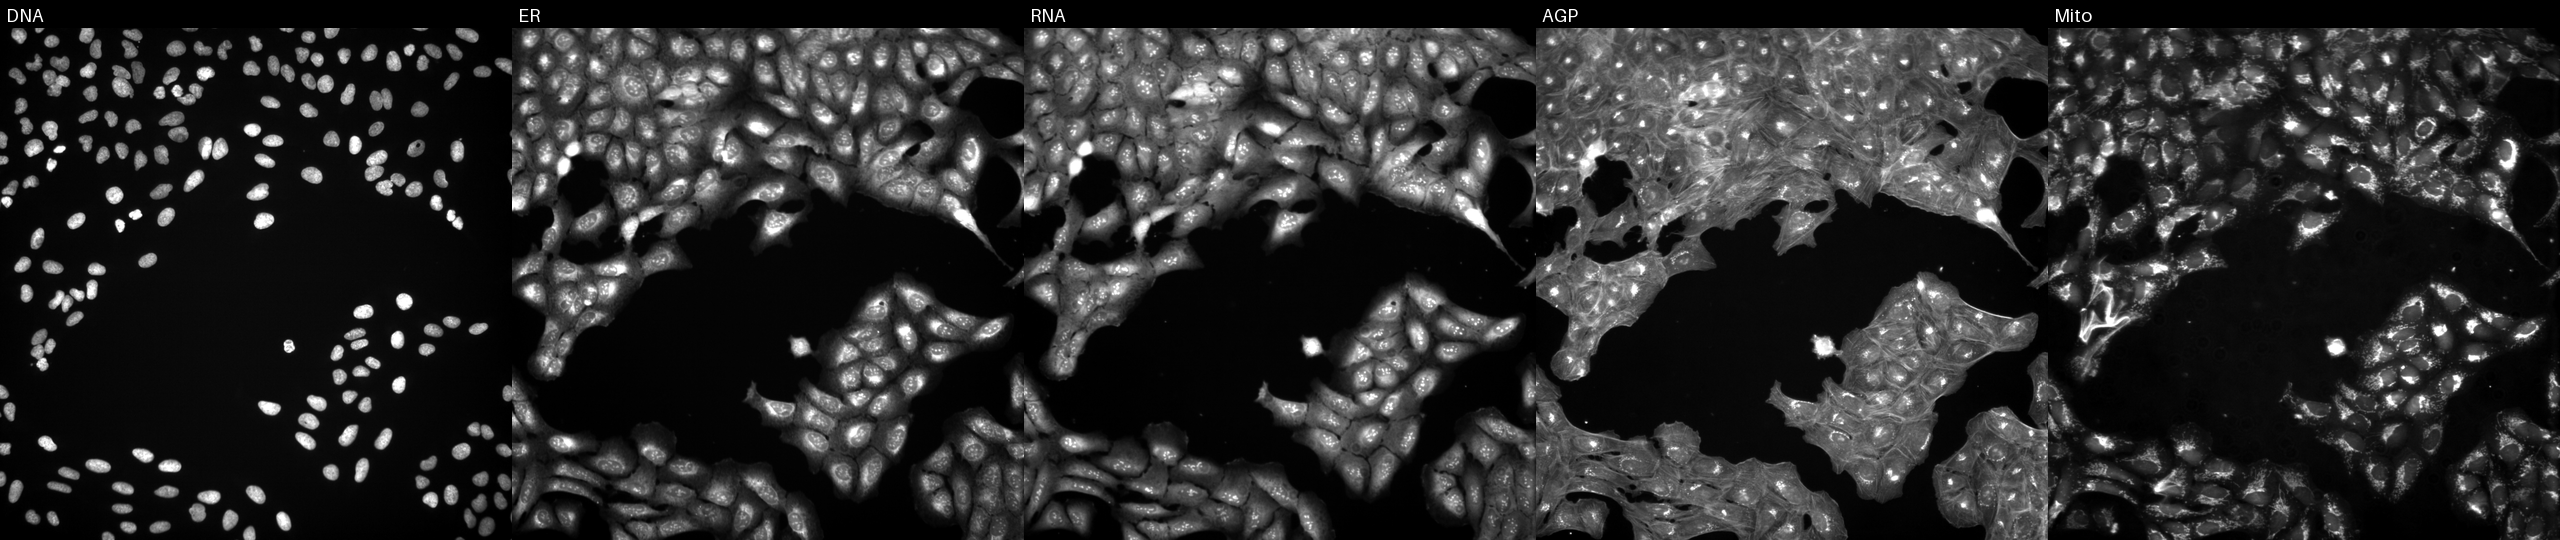
The five panels, left to right, show DNA (nuclei); ER (endoplasmic reticulum); RNA (nucleoli and cytoplasmic RNA); AGP (actin cytoskeleton, Golgi, and plasma membrane); Mito (mitochondria). U2OS osteosarcoma cells untreated (empty-well control). Cell Painting assay, JUMP-CP dataset.